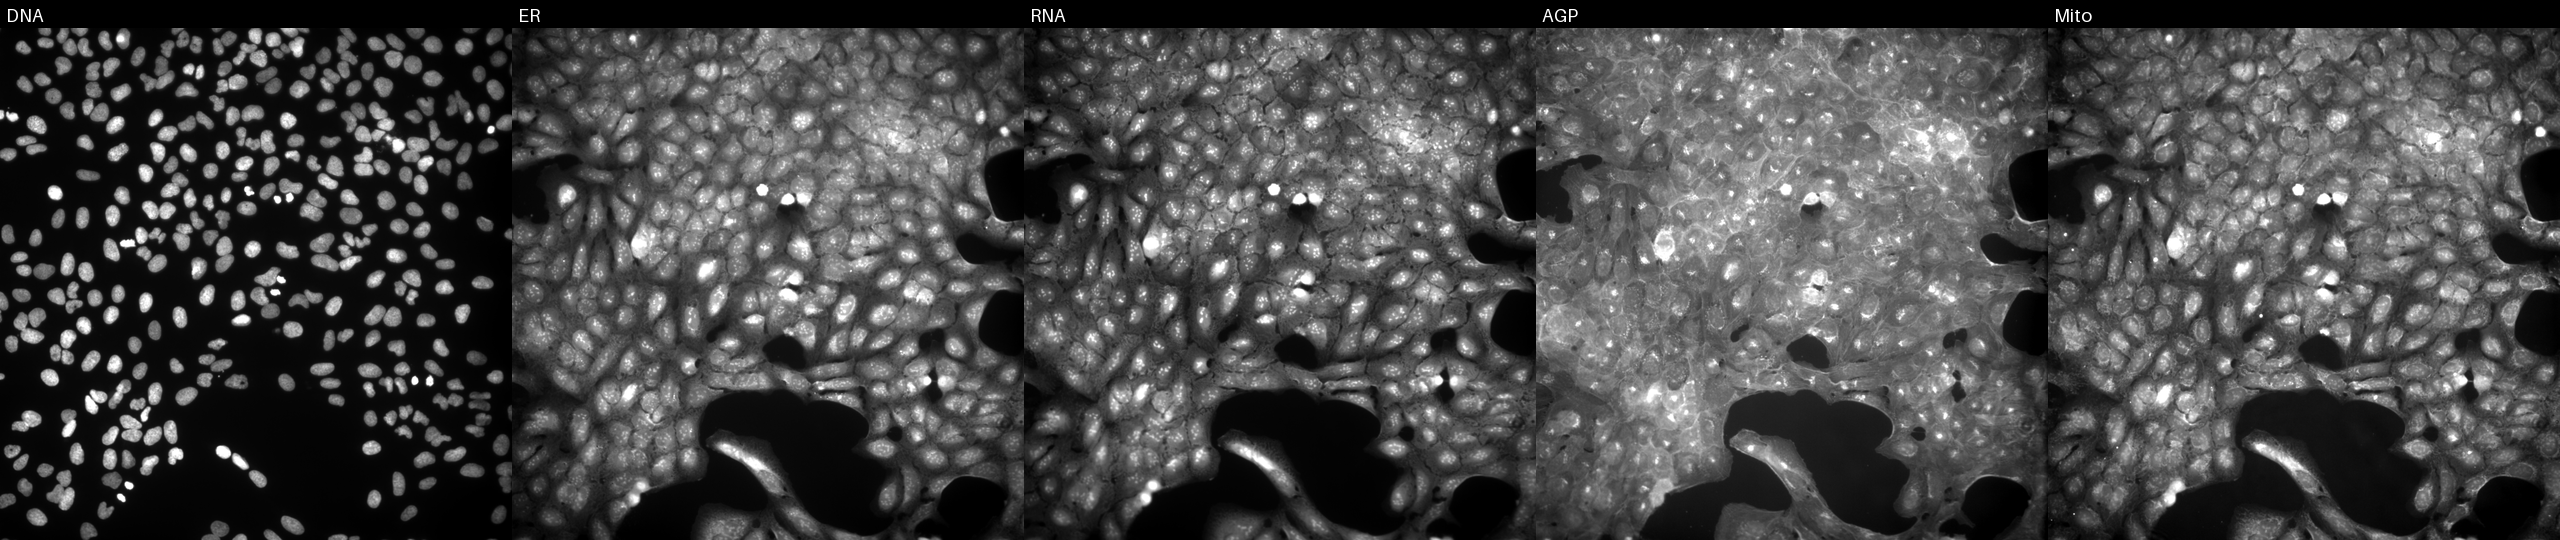
JUMP Cell Painting — COMPOUND plate. U2OS cells treated with DMSO vehicle only (negative control). Panels show, left to right, Hoechst 33342, concanavalin A, SYTO 14, phalloidin and WGA, MitoTracker.